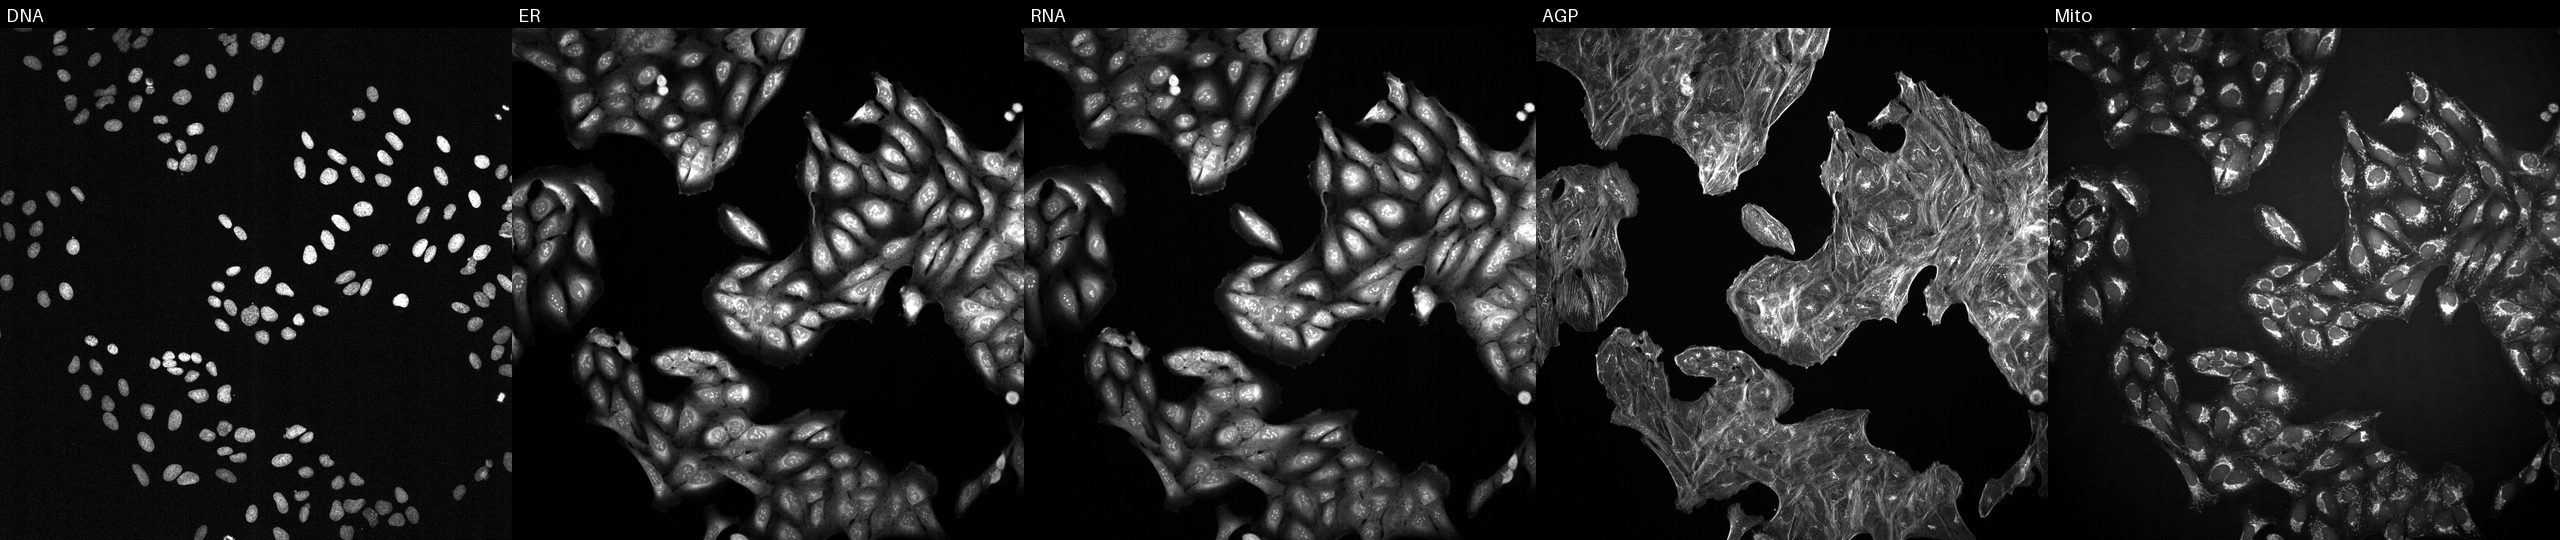
Five-channel Cell Painting image of U2OS cells treated with a small-molecule compound (InChIKey IFIUFCJFLGCQPH-UHFFFAOYSA-N) (JUMP id JCP2022_034709). Channels (left→right): DNA (nuclei); ER (endoplasmic reticulum); RNA (nucleoli and cytoplasmic RNA); AGP (actin cytoskeleton, Golgi, and plasma membrane); Mito (mitochondria). Source 2, plate 1053599503, well G17.